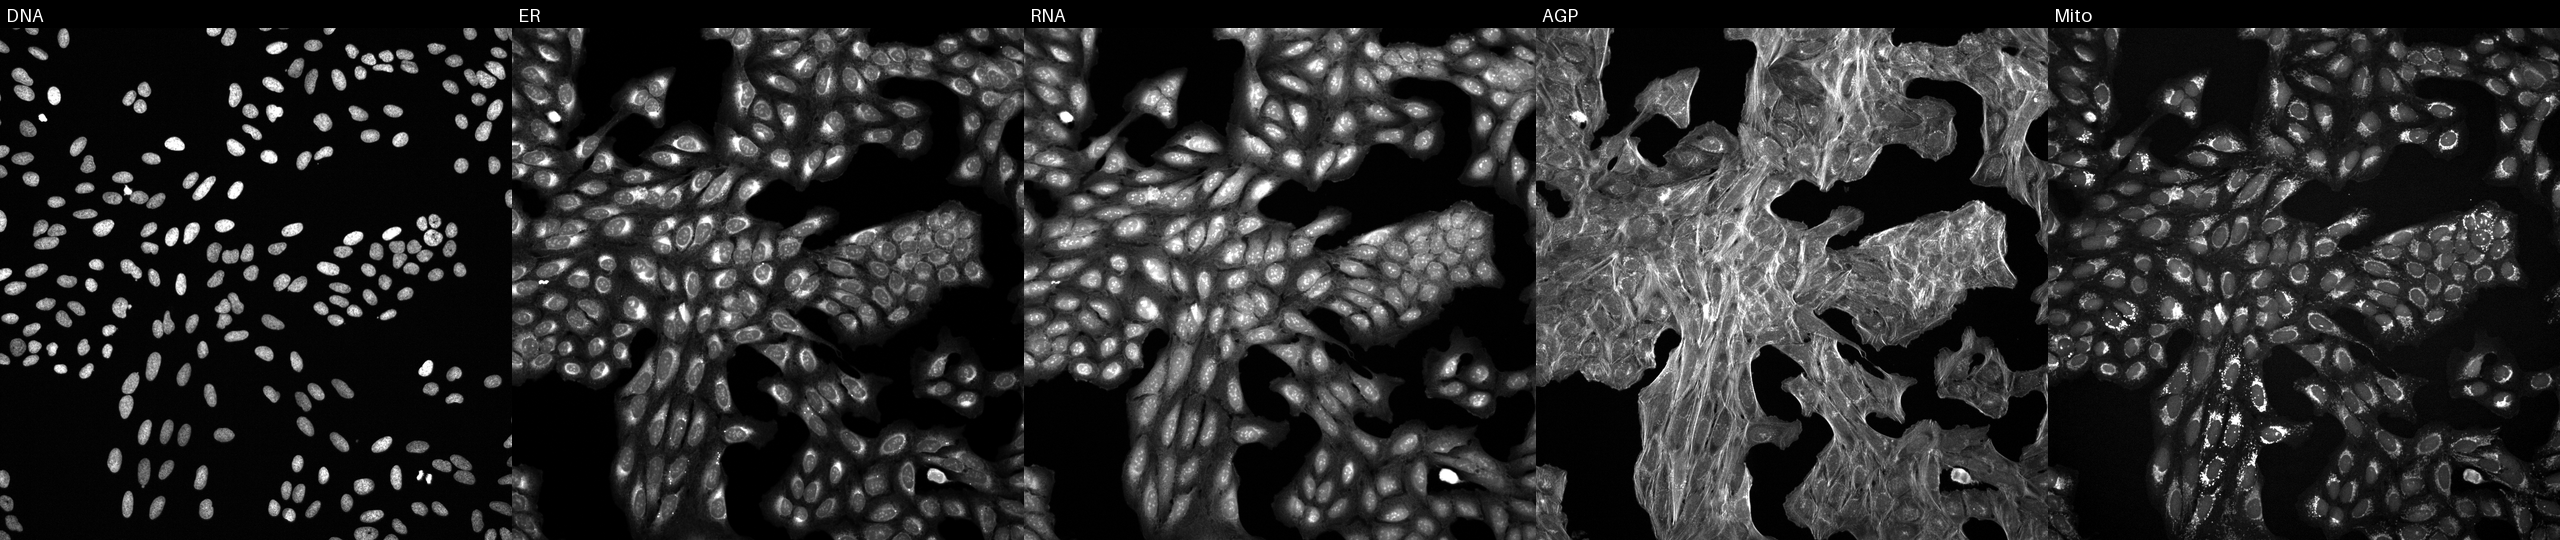
Five-channel Cell Painting image of U2OS cells treated with a small-molecule compound (JUMP id JCP2022_109668). From left to right: DNA (nuclei); ER (endoplasmic reticulum); RNA (nucleoli and cytoplasmic RNA); AGP (actin cytoskeleton, Golgi, and plasma membrane); Mito (mitochondria).